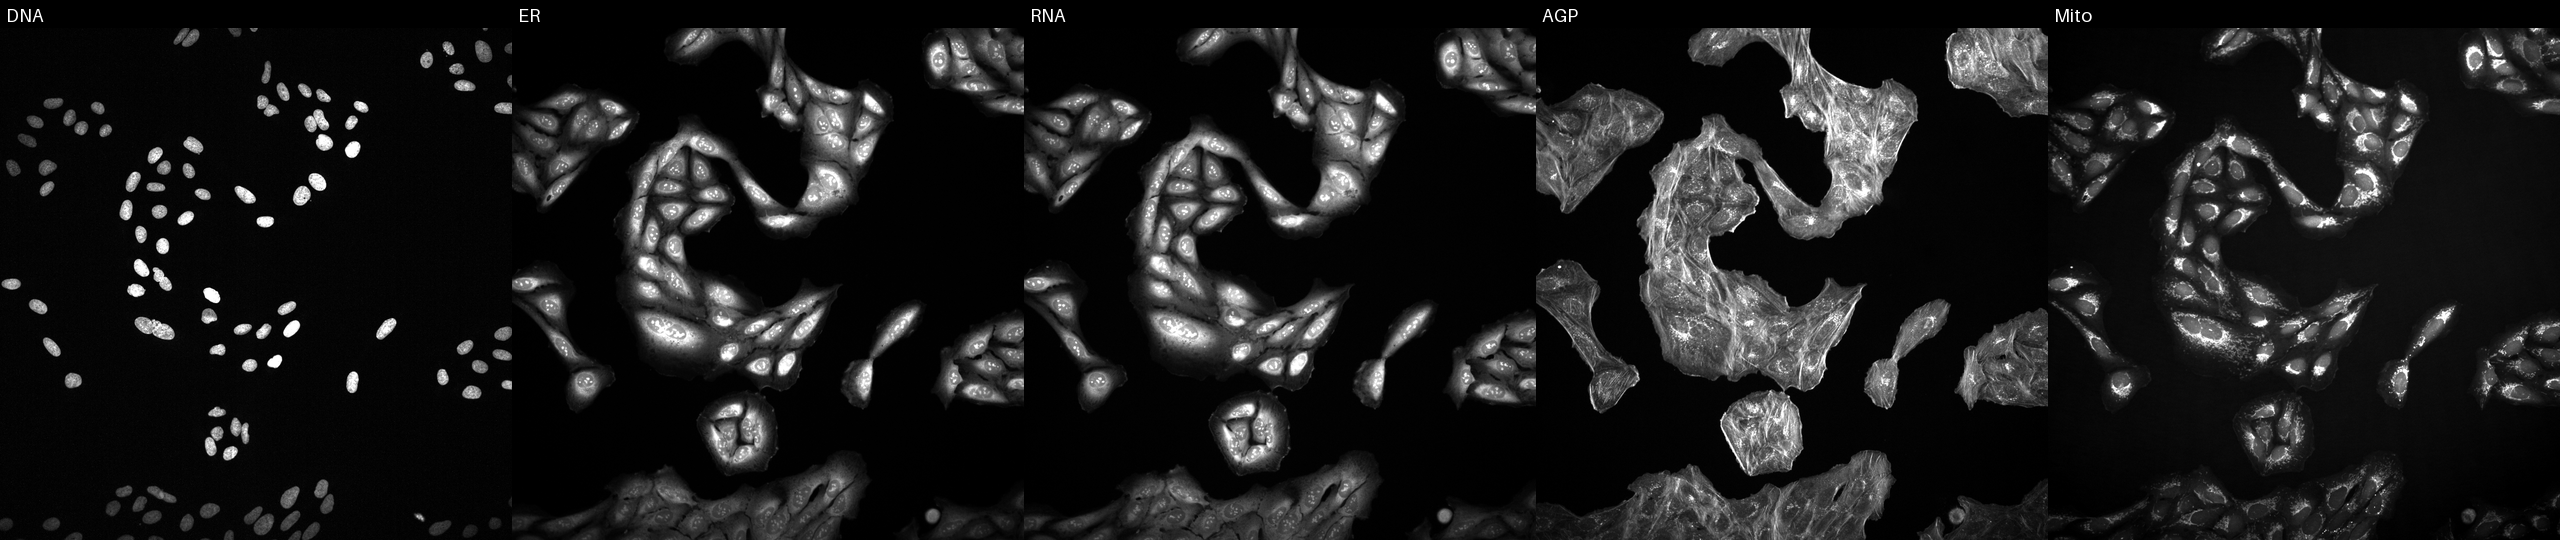
This image strip shows the five Cell Painting channels for a single field of U2OS cells treated with a small-molecule compound (InChIKey YGSDEFSMJLZEOE-UHFFFAOYSA-N) [SMILES: O=C(O)c1ccccc1O] (JUMP id JCP2022_108326). Panels show, left to right, Hoechst 33342, concanavalin A, SYTO 14, phalloidin and WGA, MitoTracker.